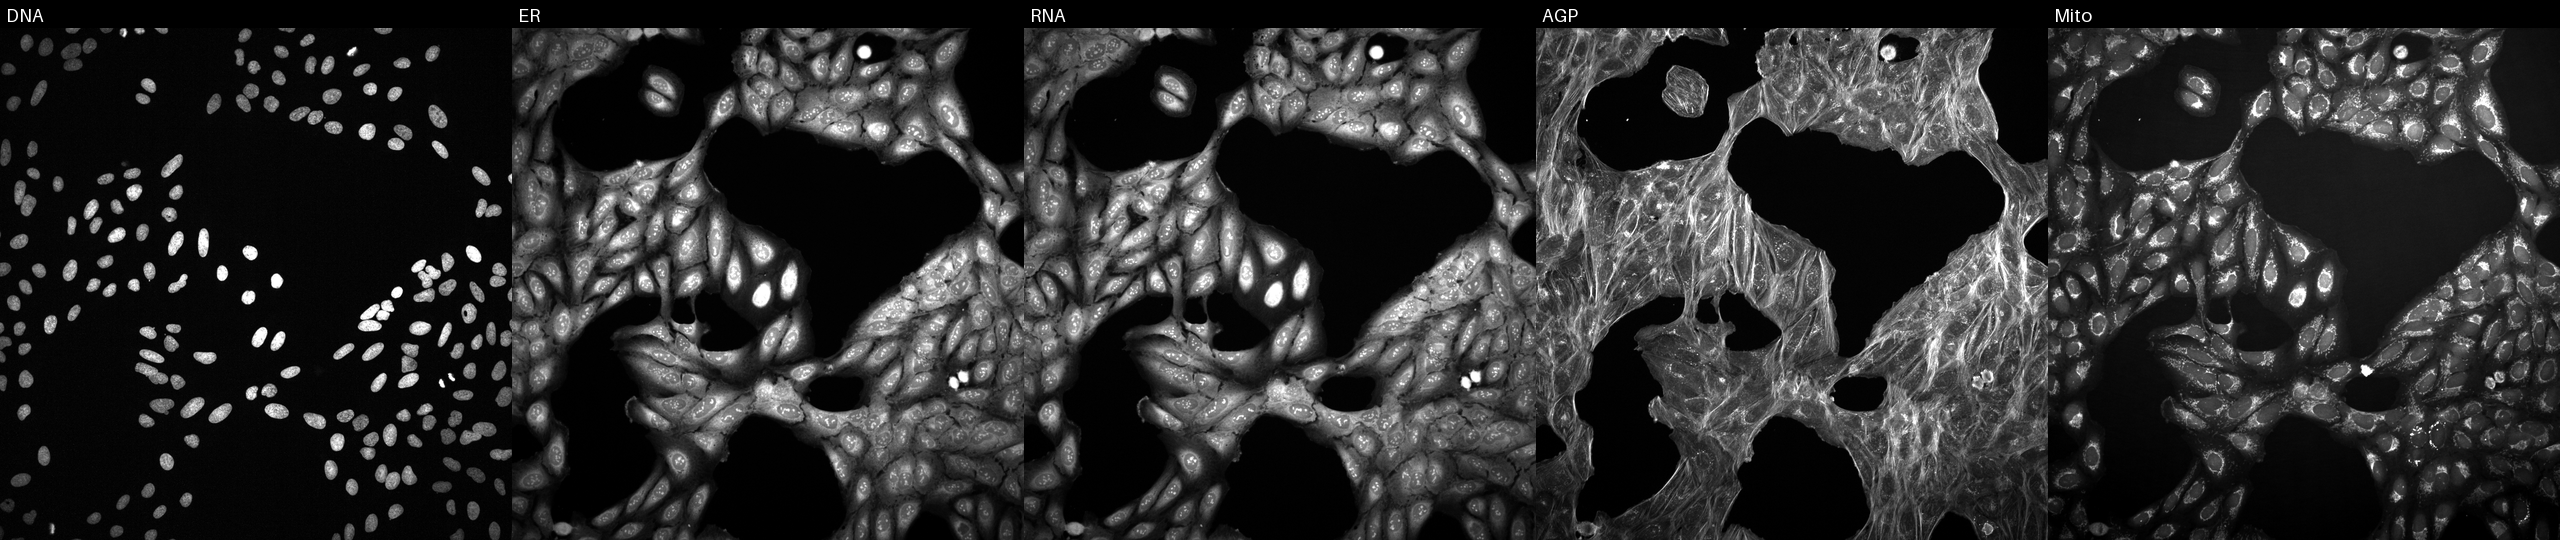
High-content fluorescence microscopy (Cell Painting). Cell line: U2OS. Perturbation: exposed to a small-molecule compound (InChIKey SVMHYHIZWOJKDL-UHFFFAOYSA-N). From left to right: DNA, ER, RNA, AGP, and Mito.